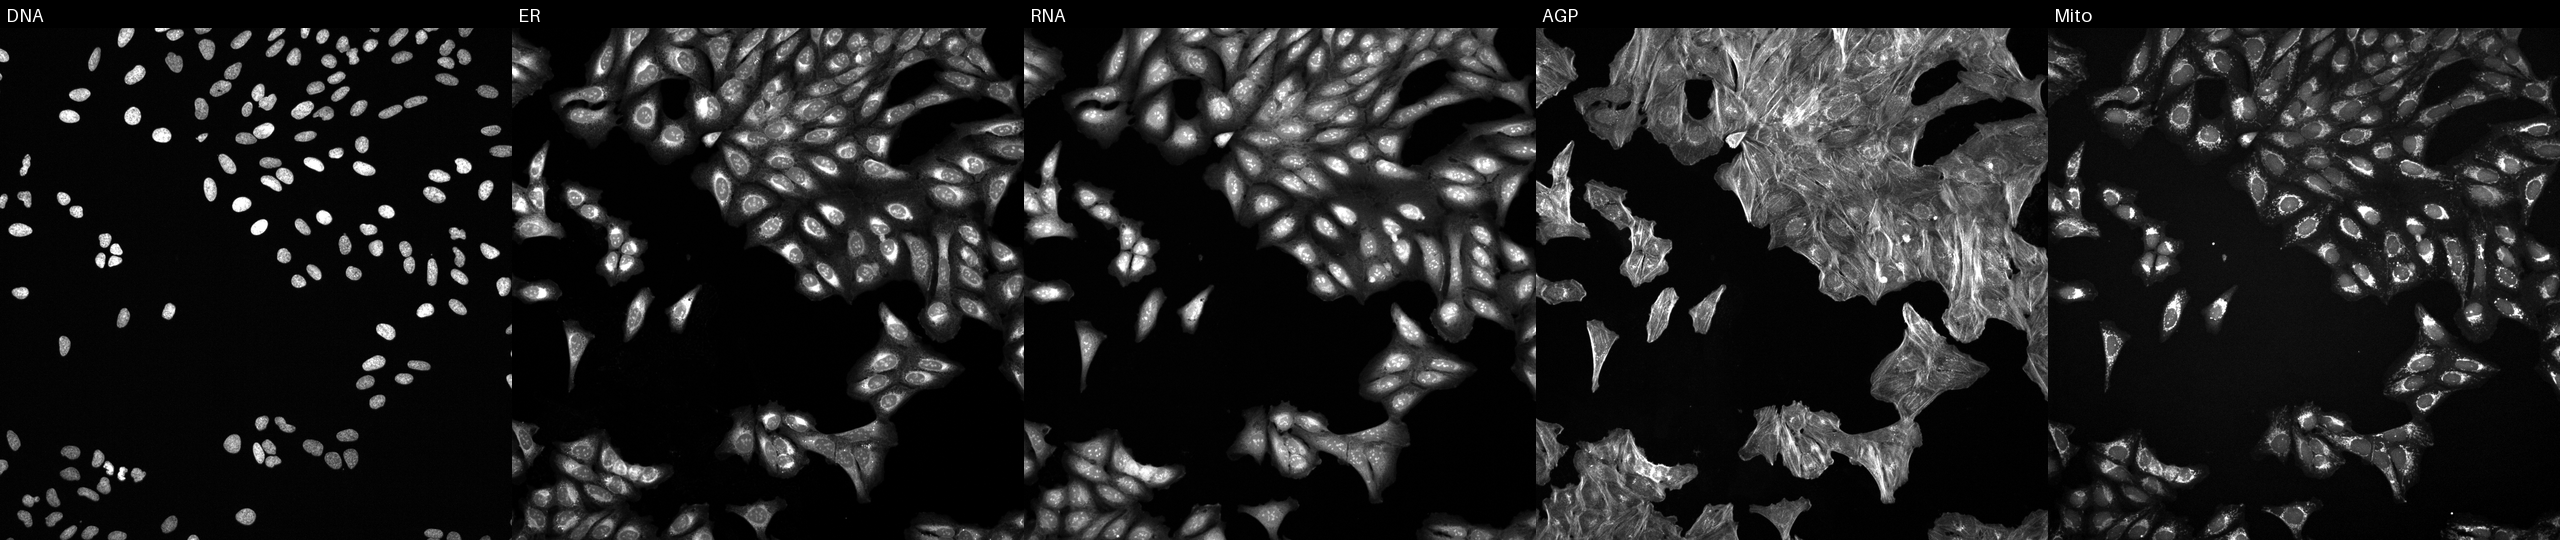
High-content fluorescence microscopy (Cell Painting). Cell line: U2OS. Perturbation: exposed to a small-molecule compound. Channels (left→right): DNA, ER, RNA, AGP, and Mito.